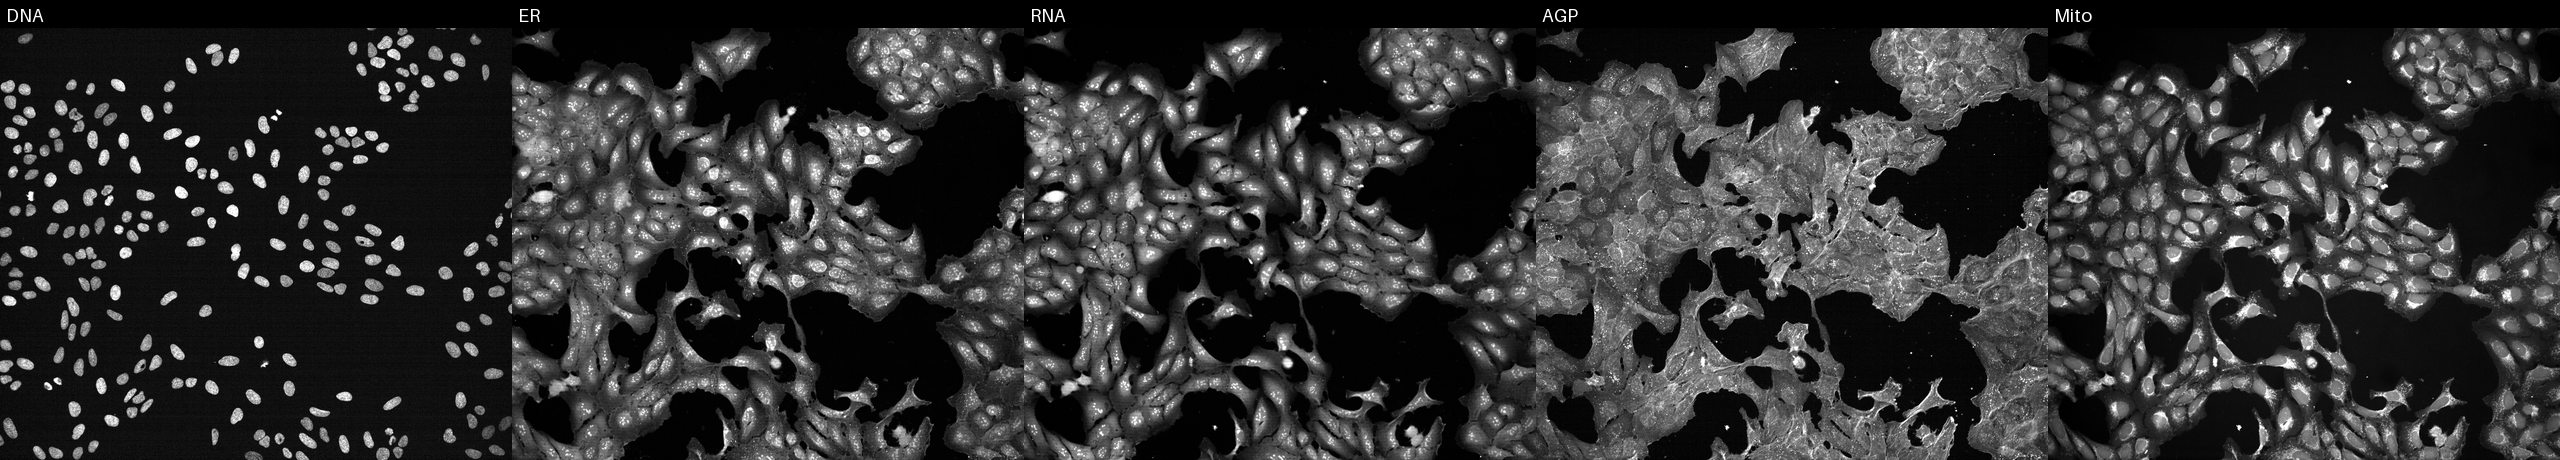
Five-channel Cell Painting image of U2OS cells treated with a small-molecule compound (InChIKey ALOBUEHUHMBRLE-UHFFFAOYSA-N). Panels show, left to right, DNA, ER, RNA, AGP, and Mito. Source 7, plate CP2-SC1-25, well K20.